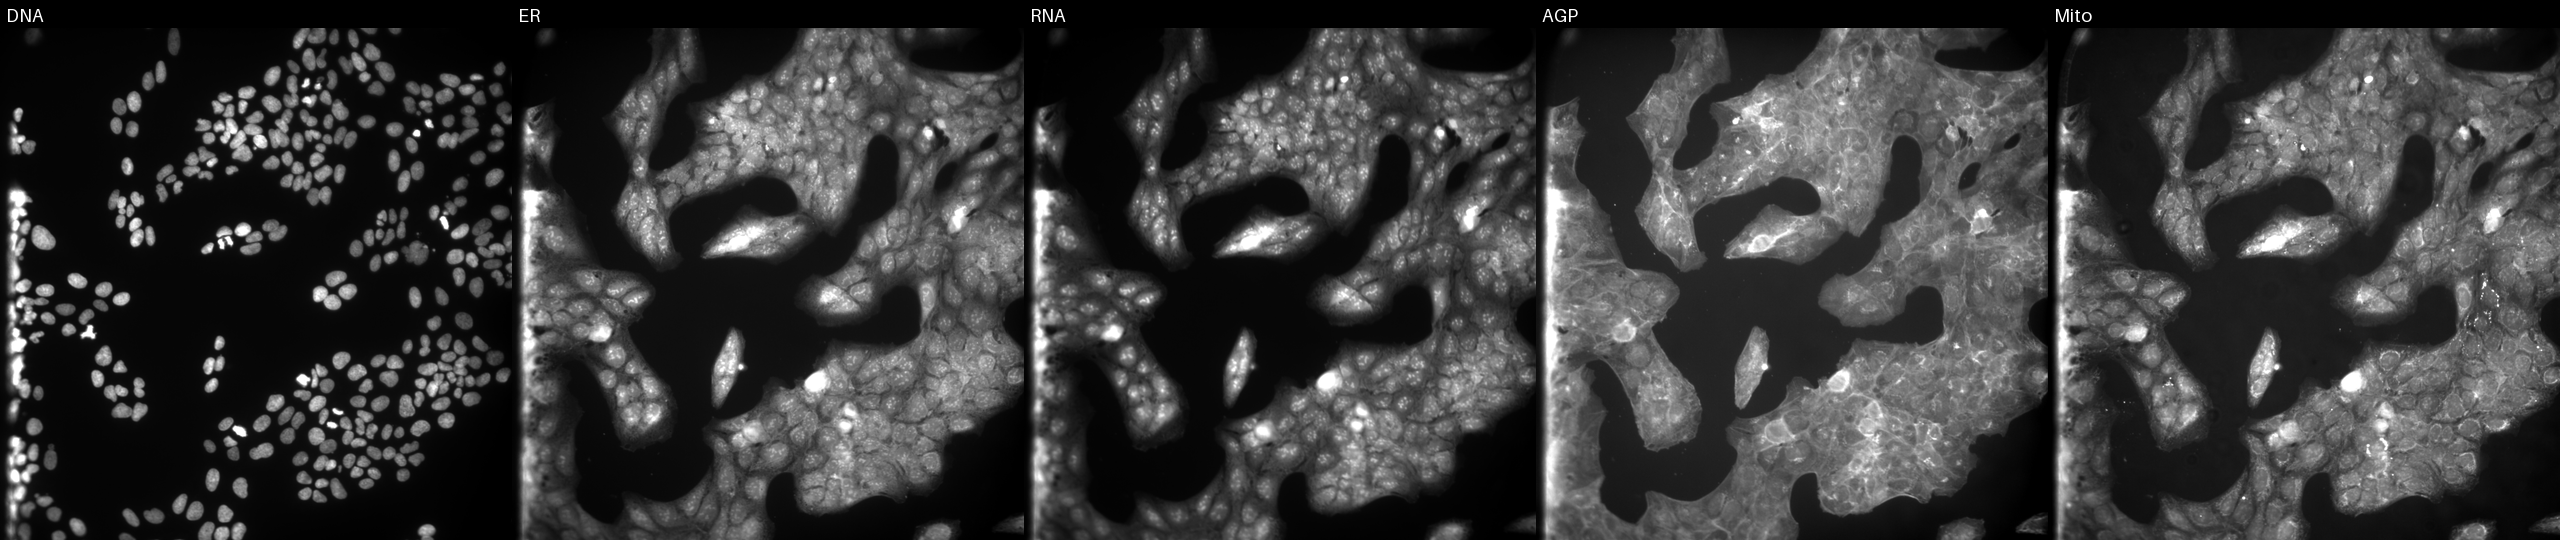
This image strip shows the five Cell Painting channels for a single field of U2OS cells treated with a small-molecule compound (InChIKey IBCXZJCWDGCXQT-UHFFFAOYSA-N) [SMILES: c1ccc(-c2[nH]ncc2-c2ccnc3ccccc23)nc1] (JUMP id JCP2022_033954). The five panels, left to right, show Hoechst 33342, concanavalin A, SYTO 14, phalloidin and WGA, MitoTracker.